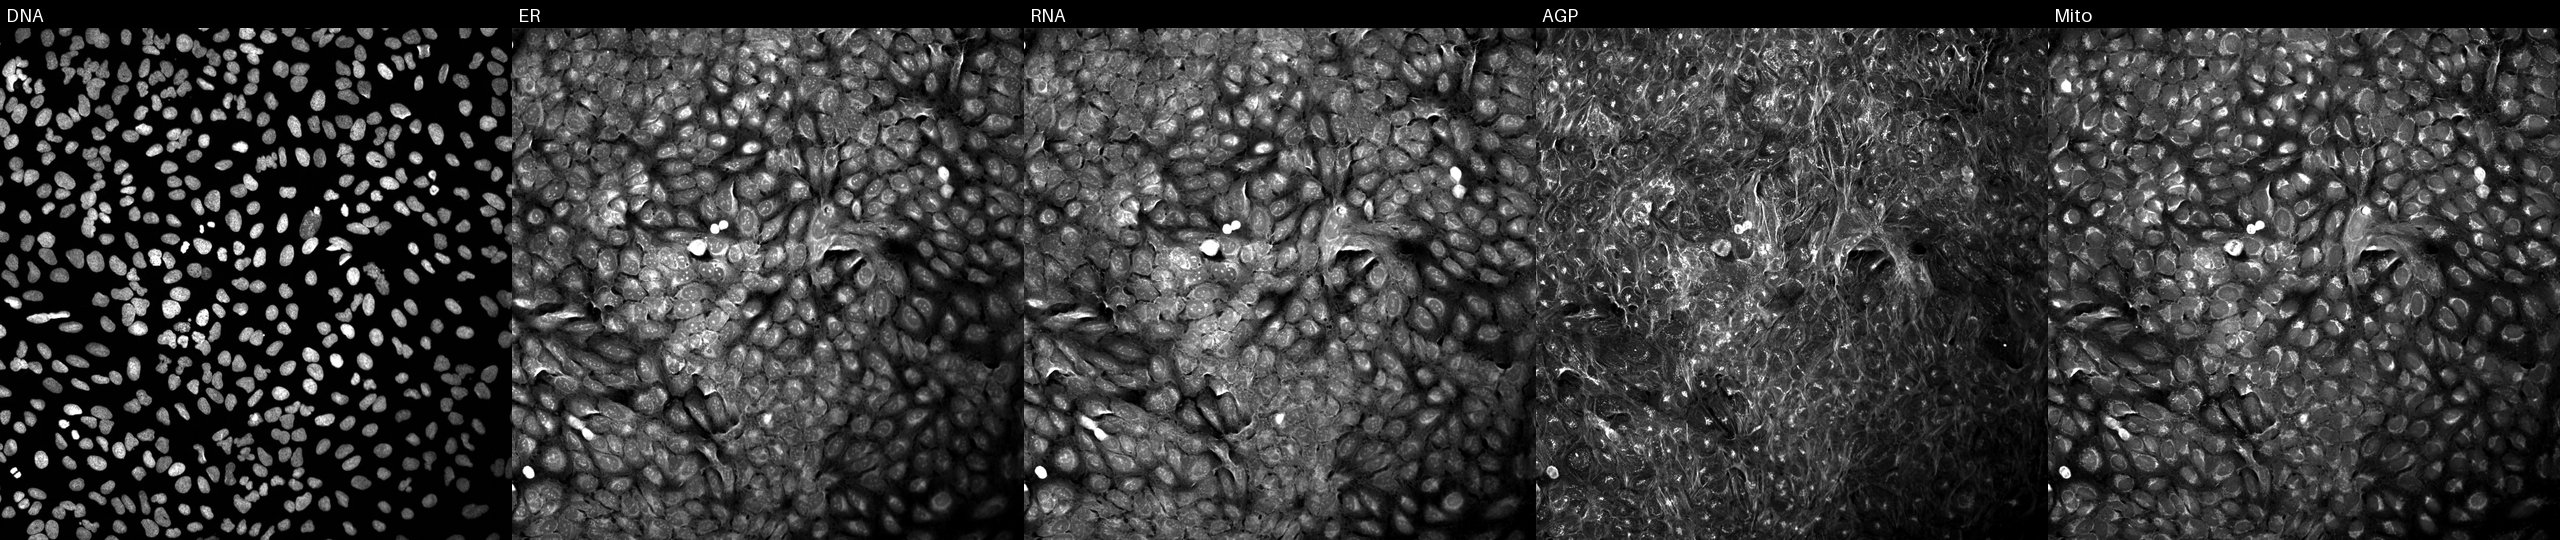
The five panels, left to right, show DNA (nuclei); ER (endoplasmic reticulum); RNA (nucleoli and cytoplasmic RNA); AGP (actin cytoskeleton, Golgi, and plasma membrane); Mito (mitochondria). U2OS osteosarcoma cells treated with DMSO vehicle only (negative control). Cell Painting assay, JUMP-CP dataset.